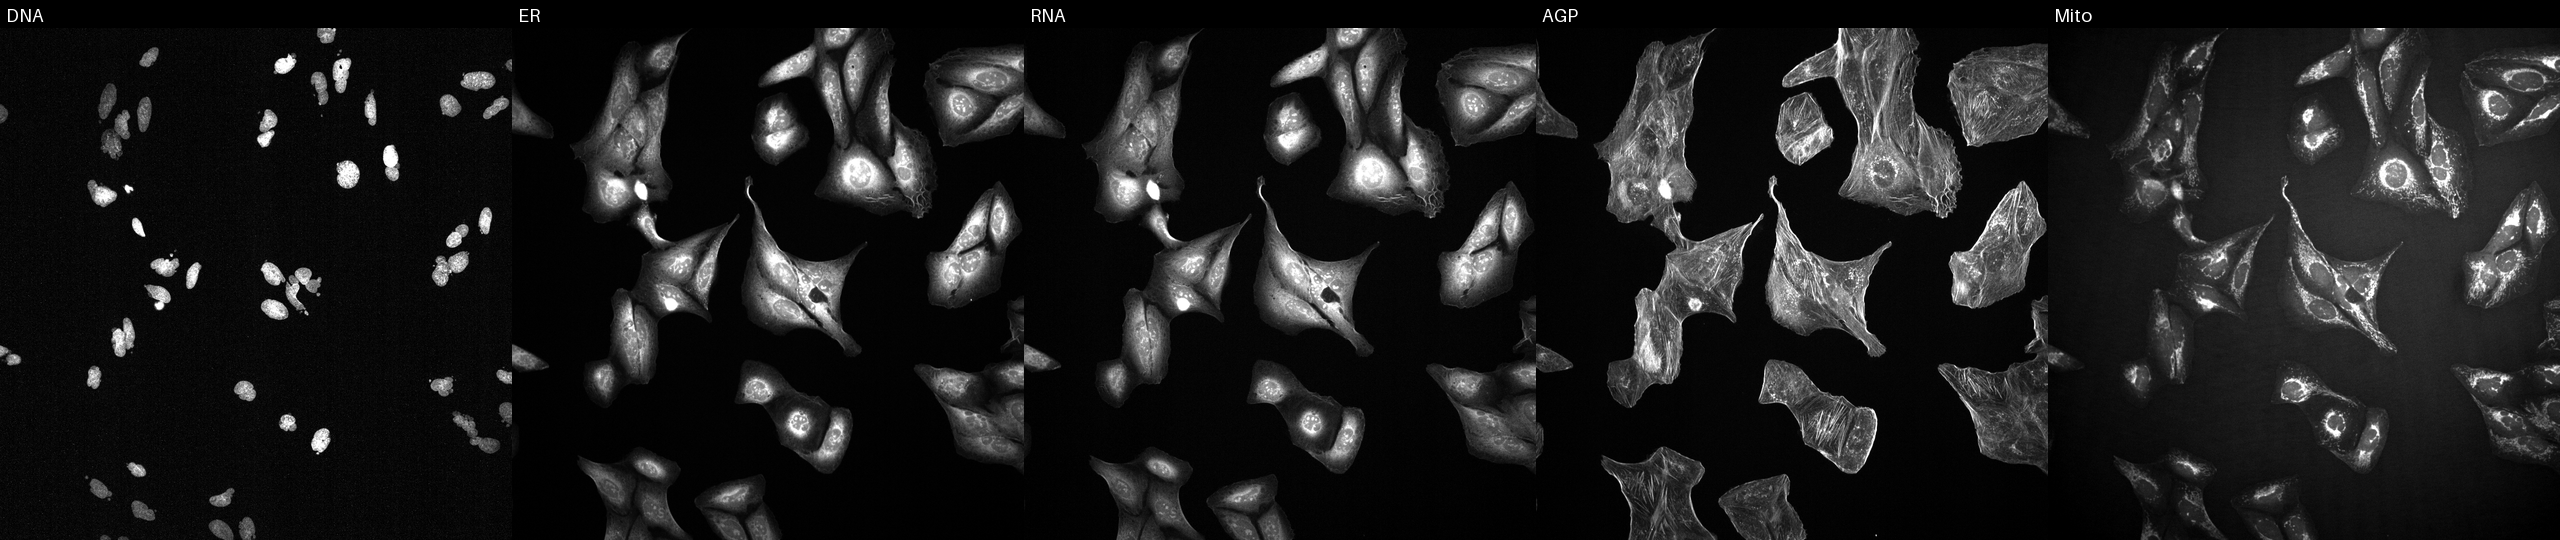
Five-channel Cell Painting image of U2OS cells treated with a small-molecule compound. Channels (left→right): Hoechst 33342, concanavalin A, SYTO 14, phalloidin and WGA, MitoTracker.